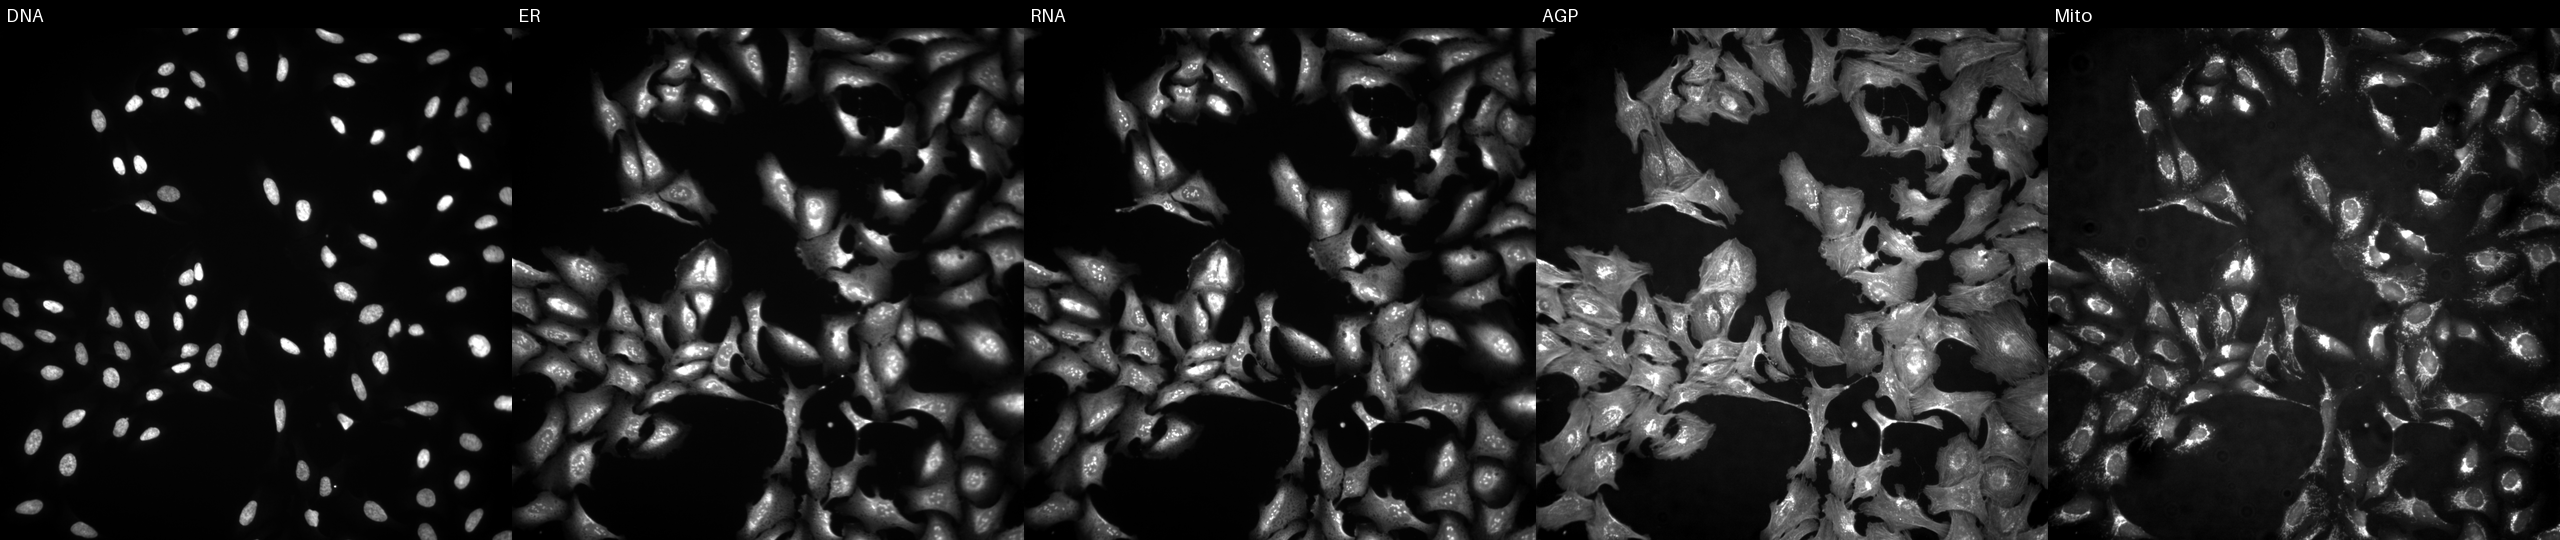
Five-channel Cell Painting image of U2OS cells transduced with an ORF construct for PILRA (JUMP id JCP2022_911111). Panels show, left to right, Hoechst 33342, concanavalin A, SYTO 14, phalloidin and WGA, MitoTracker.